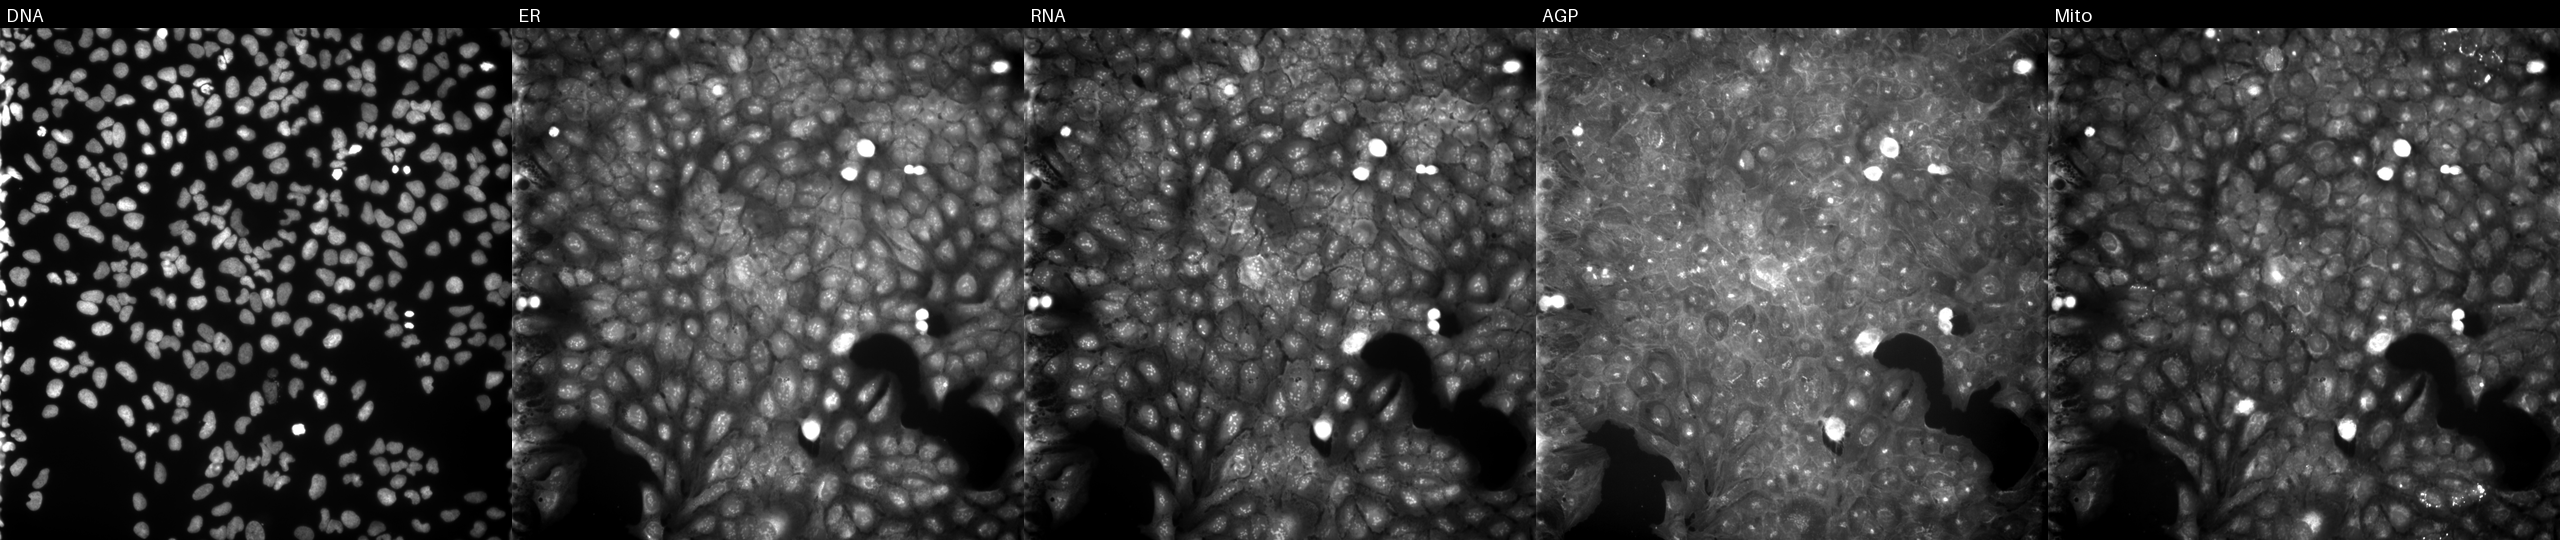
U2OS cells, Cell Painting assay, exposed to a small-molecule compound [SMILES: CCCCNC(O)Cc1nc2cc(C)c(C)cc2[nH]c1=O] (JUMP id JCP2022_099193). The five panels, left to right, show DNA (nuclei); ER (endoplasmic reticulum); RNA (nucleoli and cytoplasmic RNA); AGP (actin cytoskeleton, Golgi, and plasma membrane); Mito (mitochondria). Each panel is percentile-stretched 16-bit fluorescence.